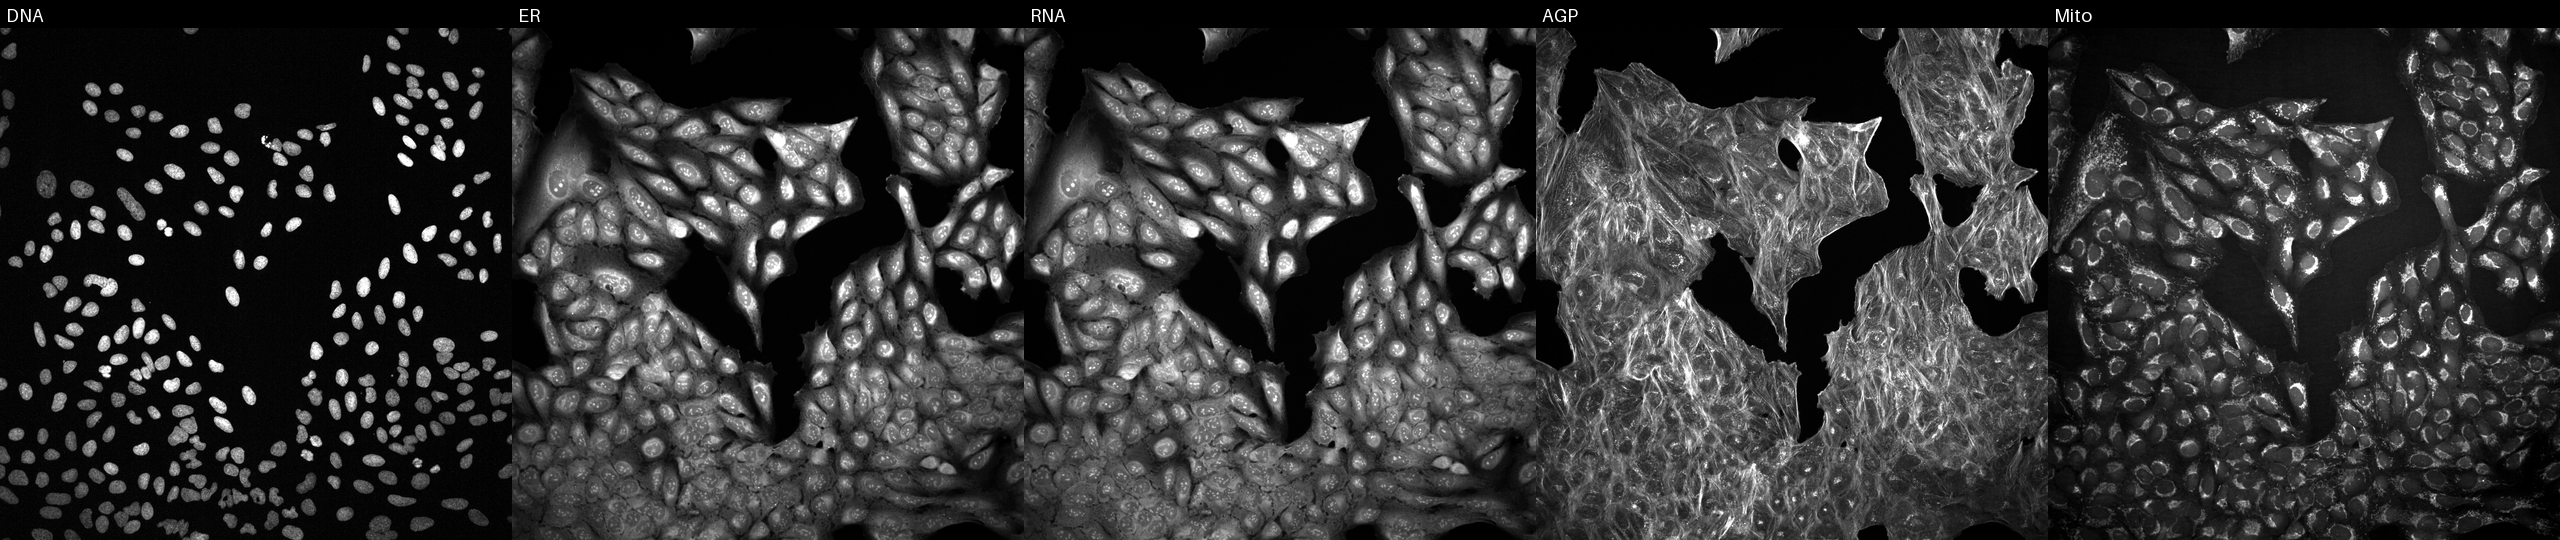
High-content fluorescence microscopy (Cell Painting). Cell line: U2OS. Perturbation: with an unidentified perturbation (not annotated in JUMP metadata). Panels show, left to right, DNA (nuclei); ER (endoplasmic reticulum); RNA (nucleoli and cytoplasmic RNA); AGP (actin cytoskeleton, Golgi, and plasma membrane); Mito (mitochondria). Source 2, plate 1053601756, well B11.